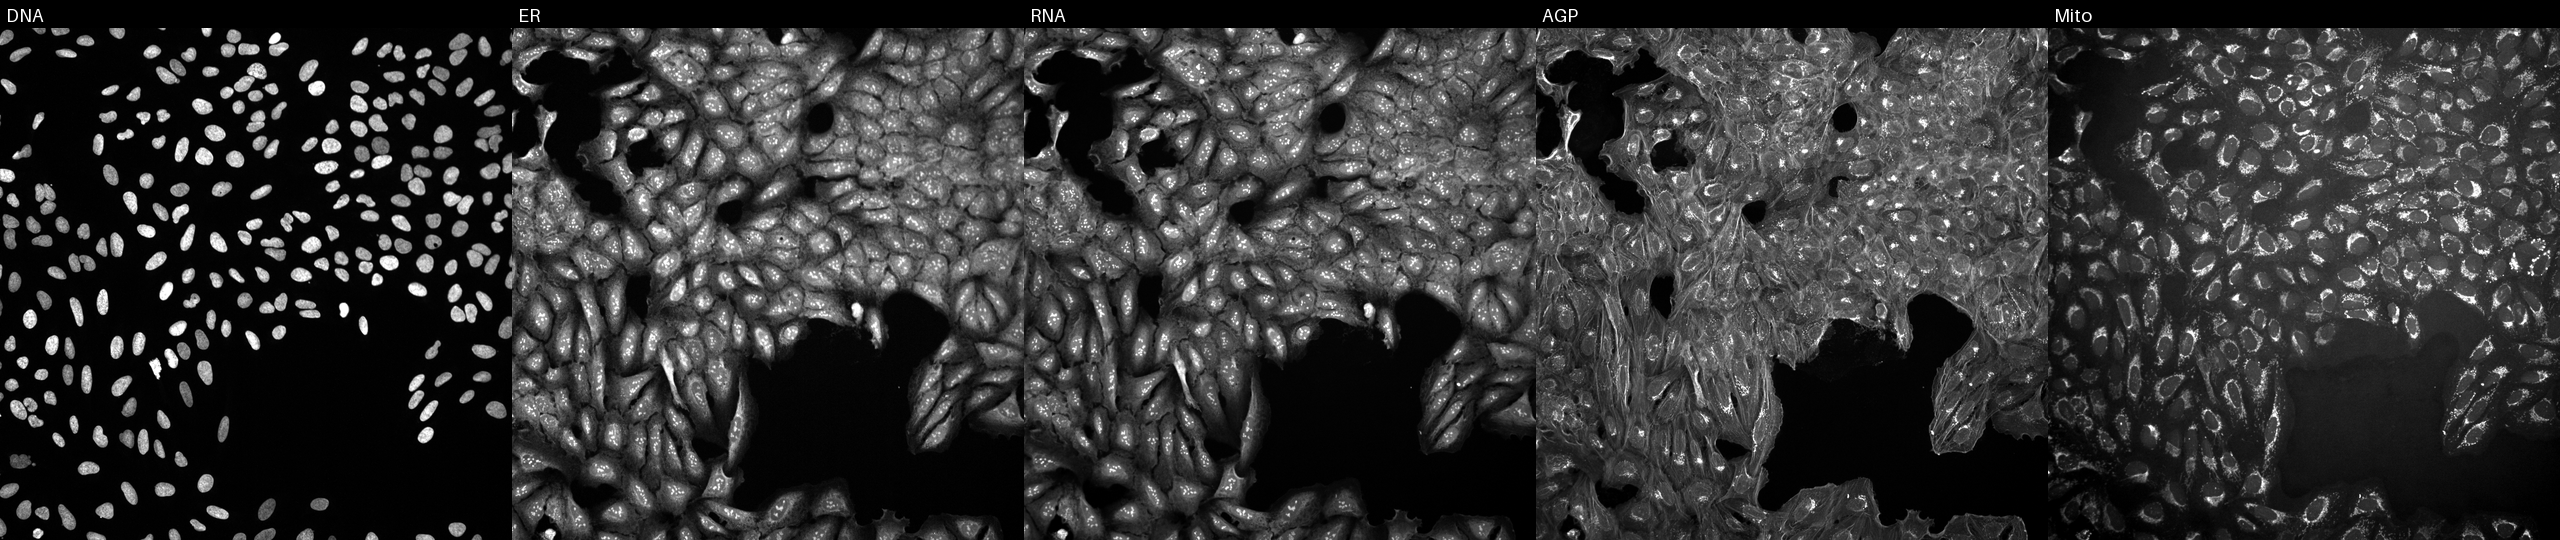
The five panels, left to right, show Hoechst 33342, concanavalin A, SYTO 14, phalloidin and WGA, MitoTracker. U2OS osteosarcoma cells exposed to a small-molecule compound (InChIKey LRCIIBSOUUTSTJ-UHFFFAOYSA-N) (JUMP id JCP2022_051217). Cell Painting assay, JUMP-CP dataset. Source 10, plate Dest210531-152149, well D11.